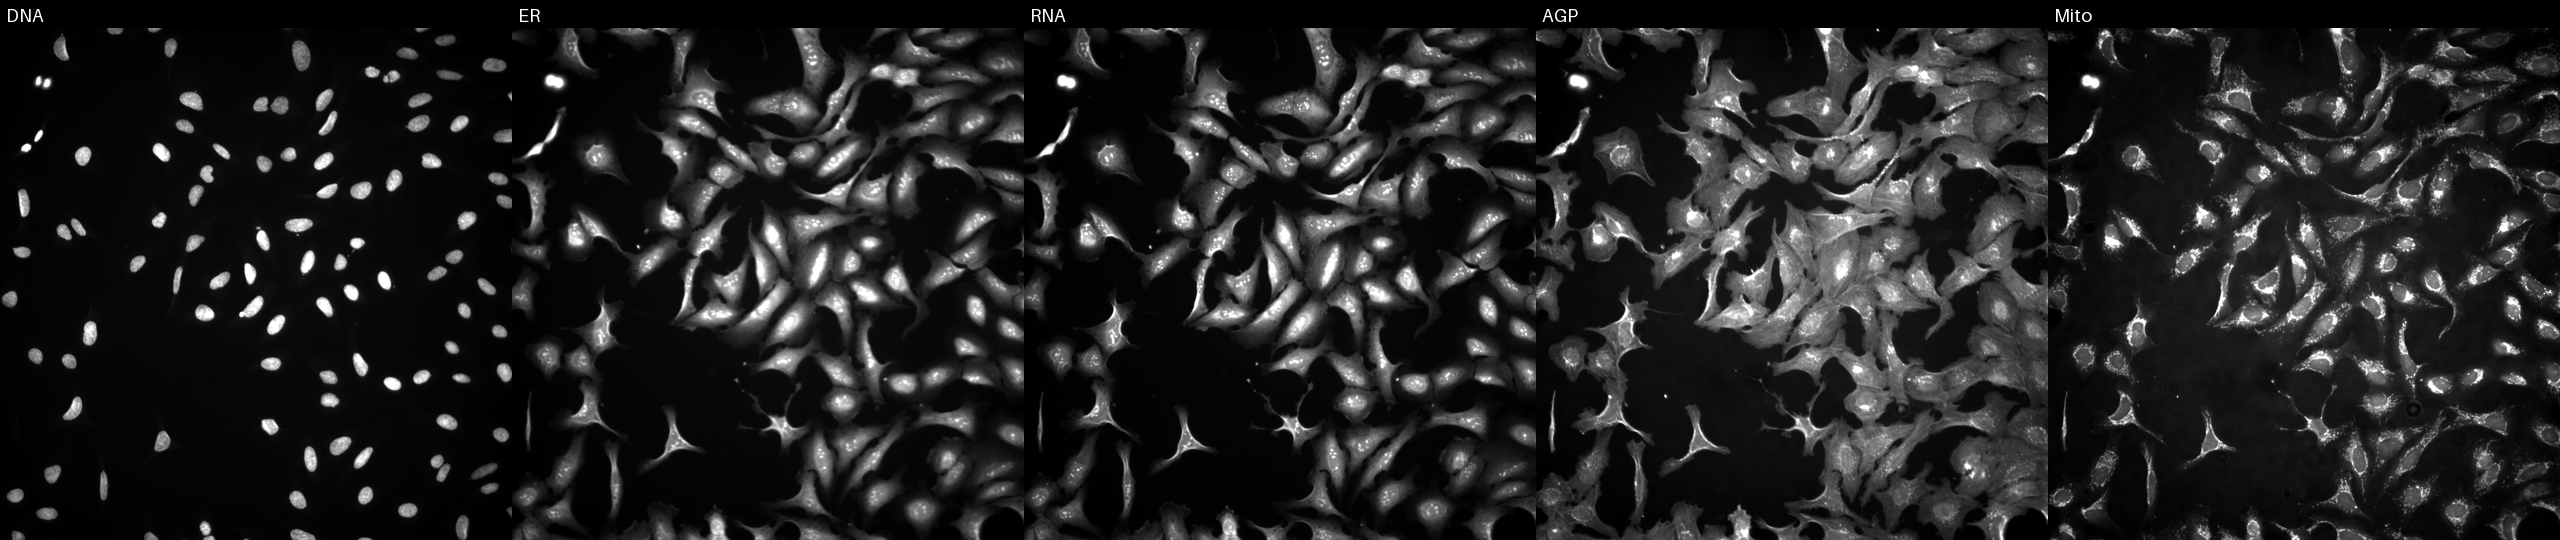
This image strip shows the five Cell Painting channels for a single field of U2OS cells with PCGF3 overexpressed (ORF) (JUMP id JCP2022_914689). Panels show, left to right, Hoechst 33342, concanavalin A, SYTO 14, phalloidin and WGA, MitoTracker.